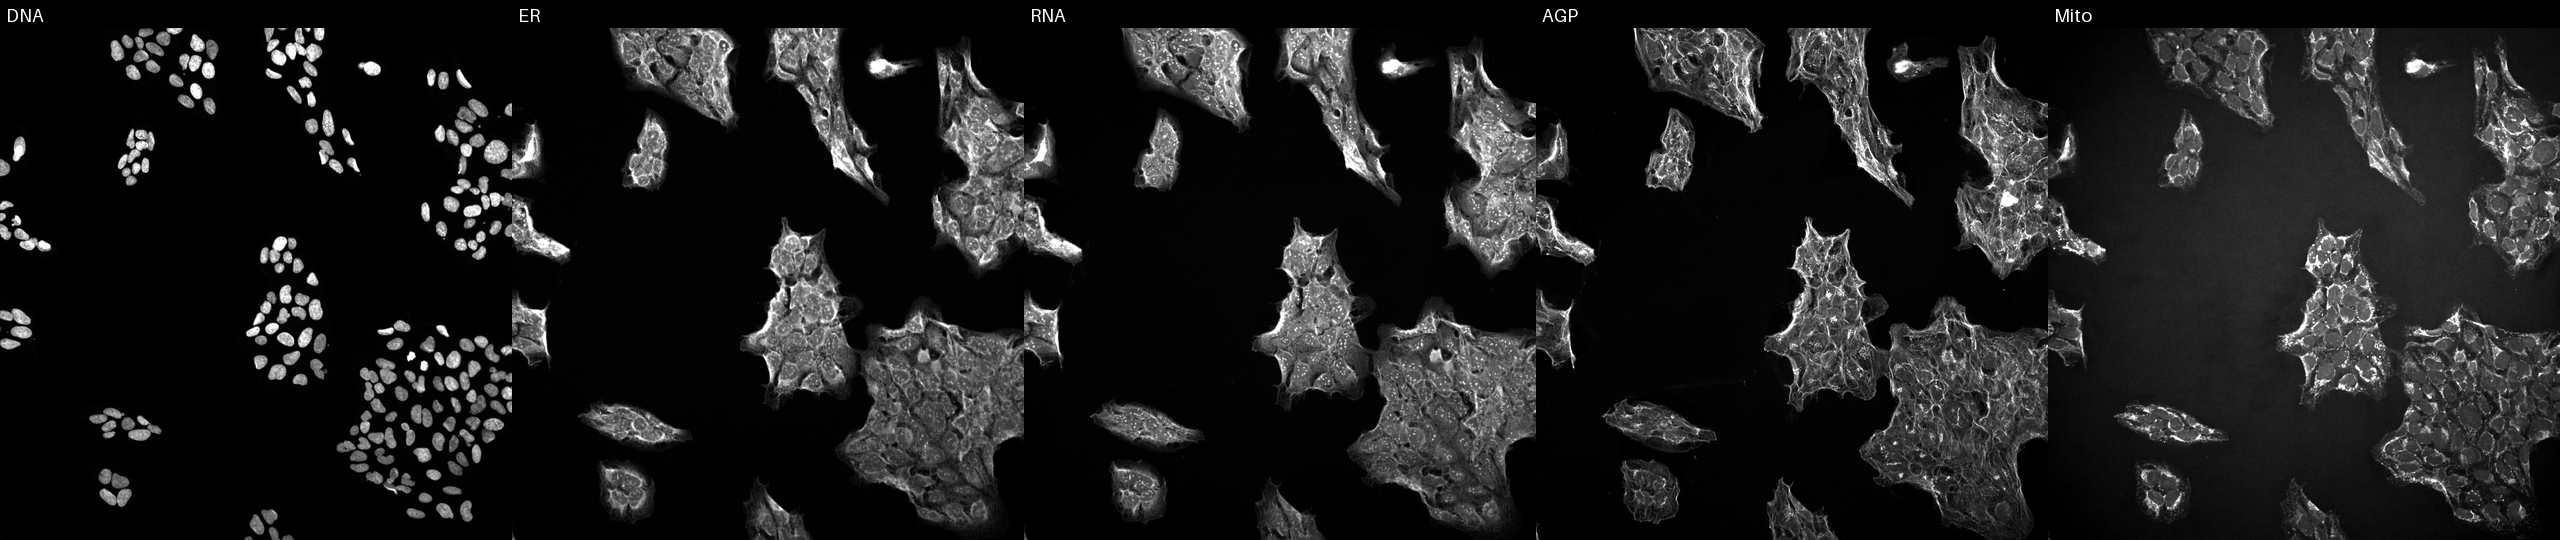
U2OS cells, Cell Painting assay, exposed to the positive-control compound LY2109761. Panels show, left to right, Hoechst 33342, concanavalin A, SYTO 14, phalloidin and WGA, MitoTracker. Each panel is percentile-stretched 16-bit fluorescence. Source 10, plate Dest210531-152324, well A24.